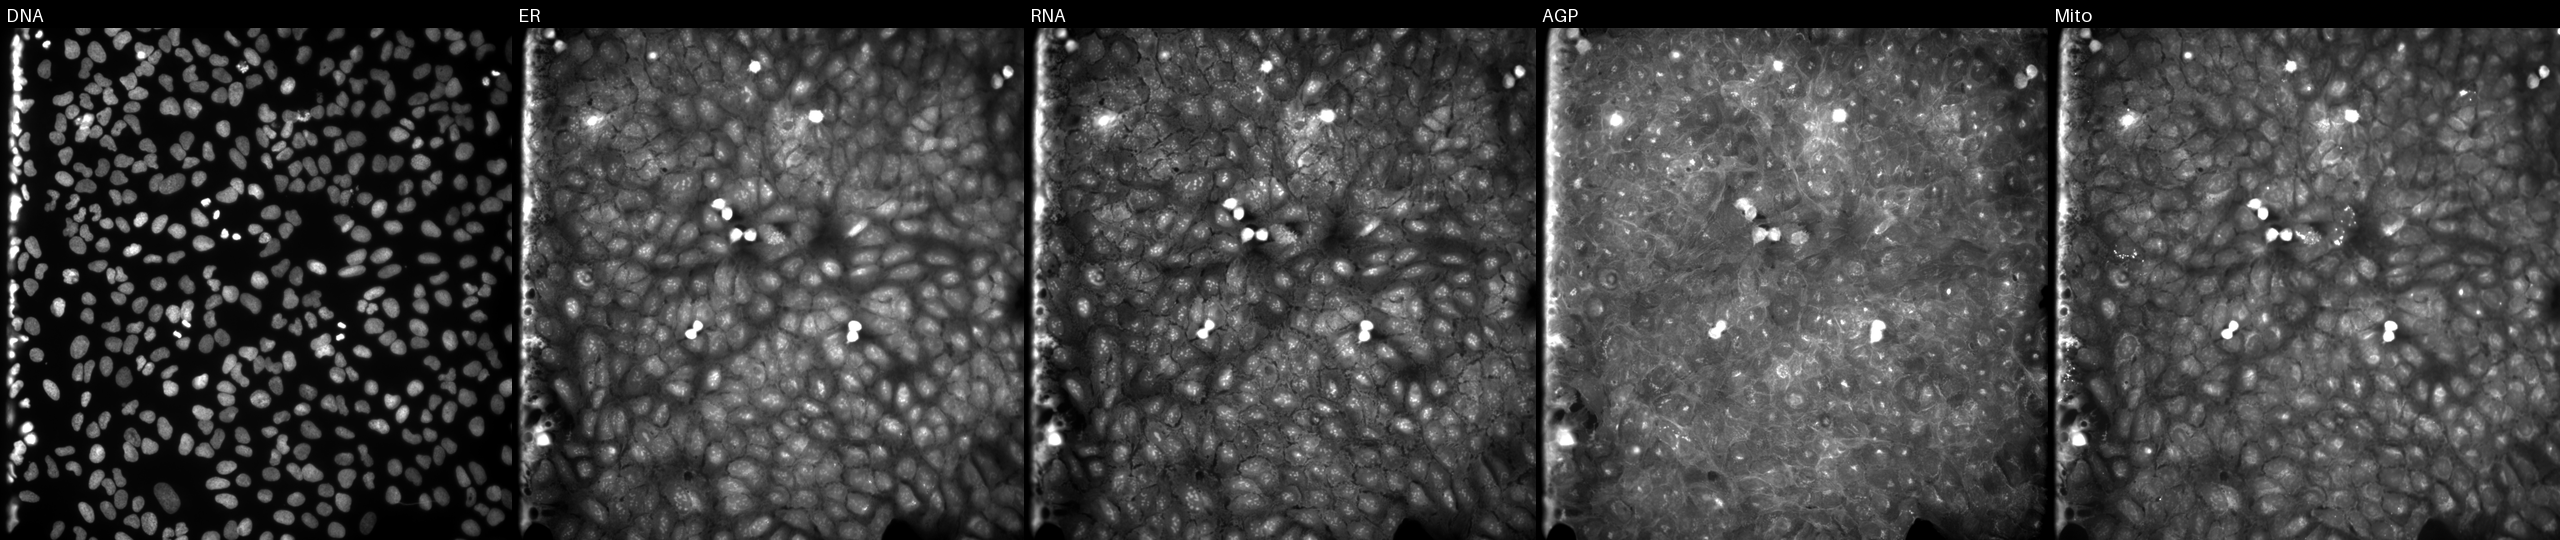
U2OS cells, Cell Painting assay, perturbed with a small-molecule compound. Channels (left→right): DNA, ER, RNA, AGP, and Mito. Each panel is percentile-stretched 16-bit fluorescence. Source 9, plate GR00003381, well L08.